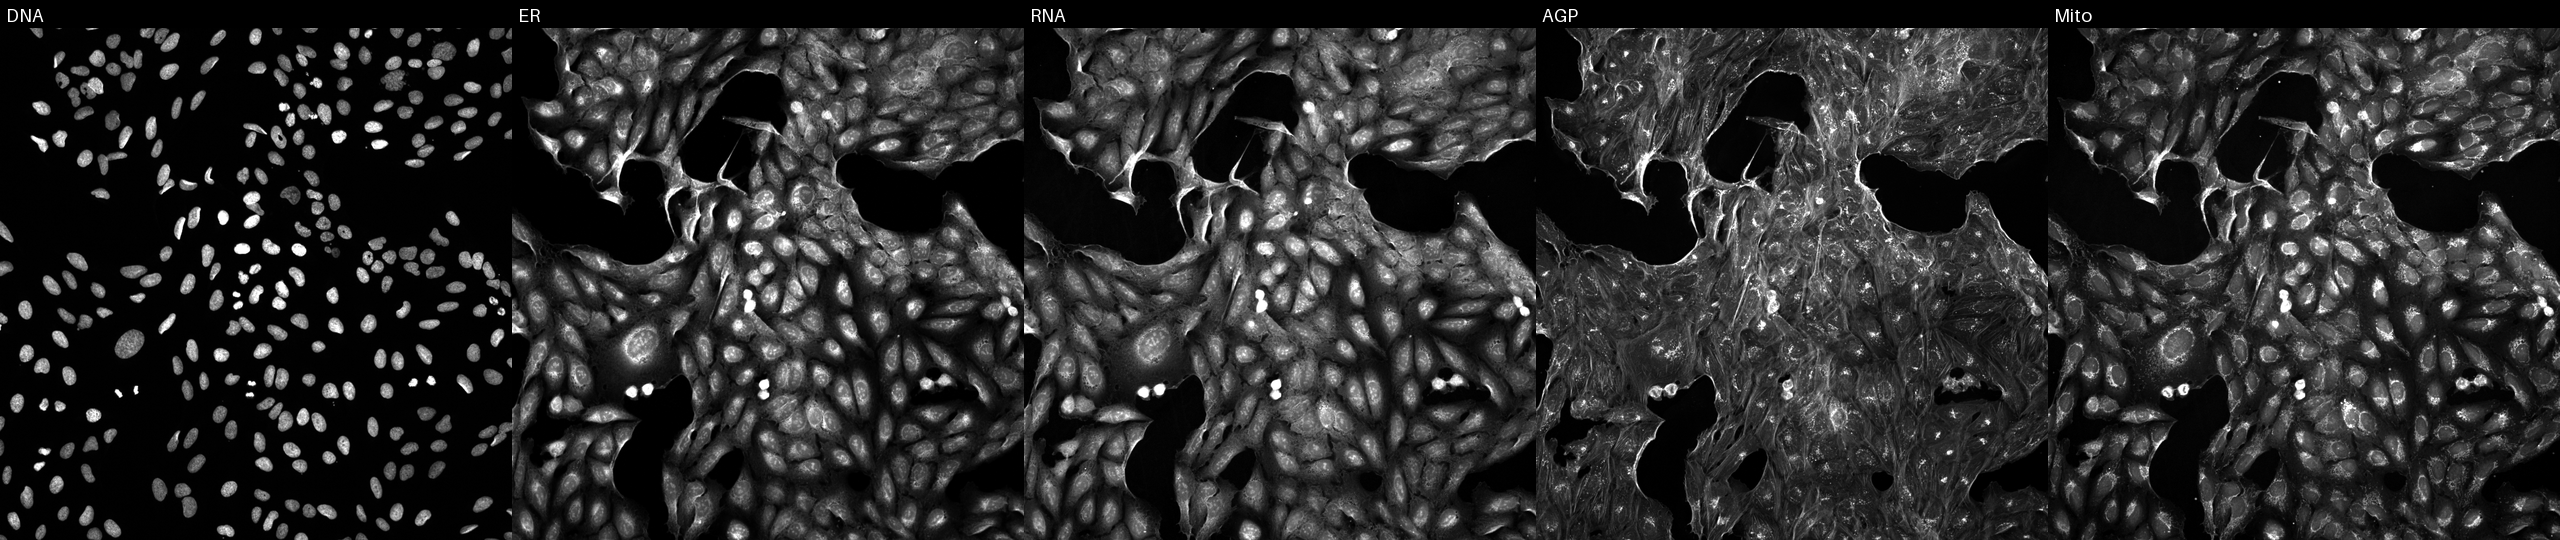
U2OS cells, Cell Painting assay, exposed to a small-molecule compound (InChIKey UXUQIRNFBFRPAC-UHFFFAOYSA-N). From left to right: DNA, ER, RNA, AGP, and Mito. Each panel is percentile-stretched 16-bit fluorescence.